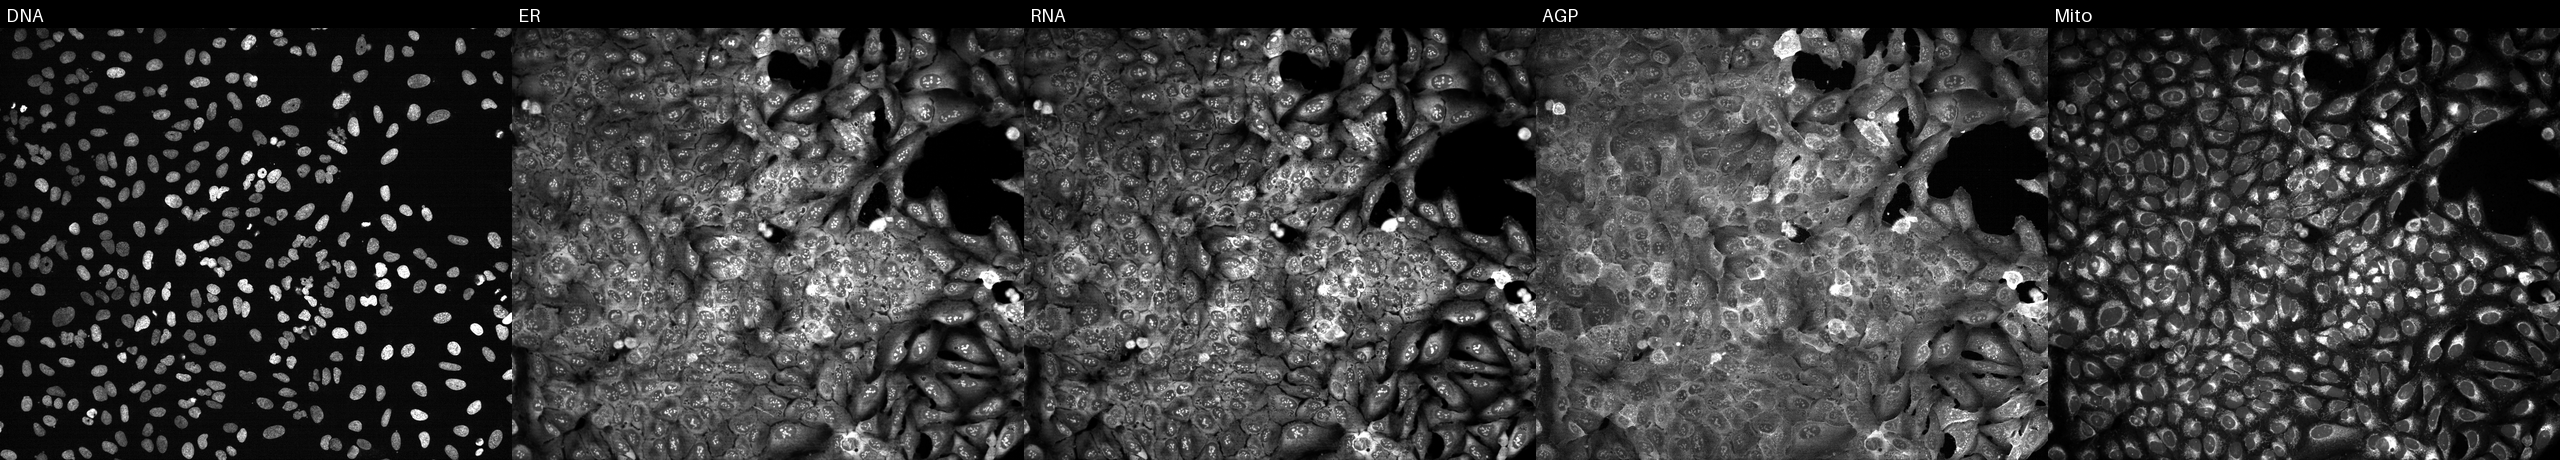
This image strip shows the five Cell Painting channels for a single field of U2OS cells with NCR1 knocked out by CRISPR. Channels (left→right): DNA, ER, RNA, AGP, and Mito. Source 13, plate CP-CC9-R3-02, well H09.